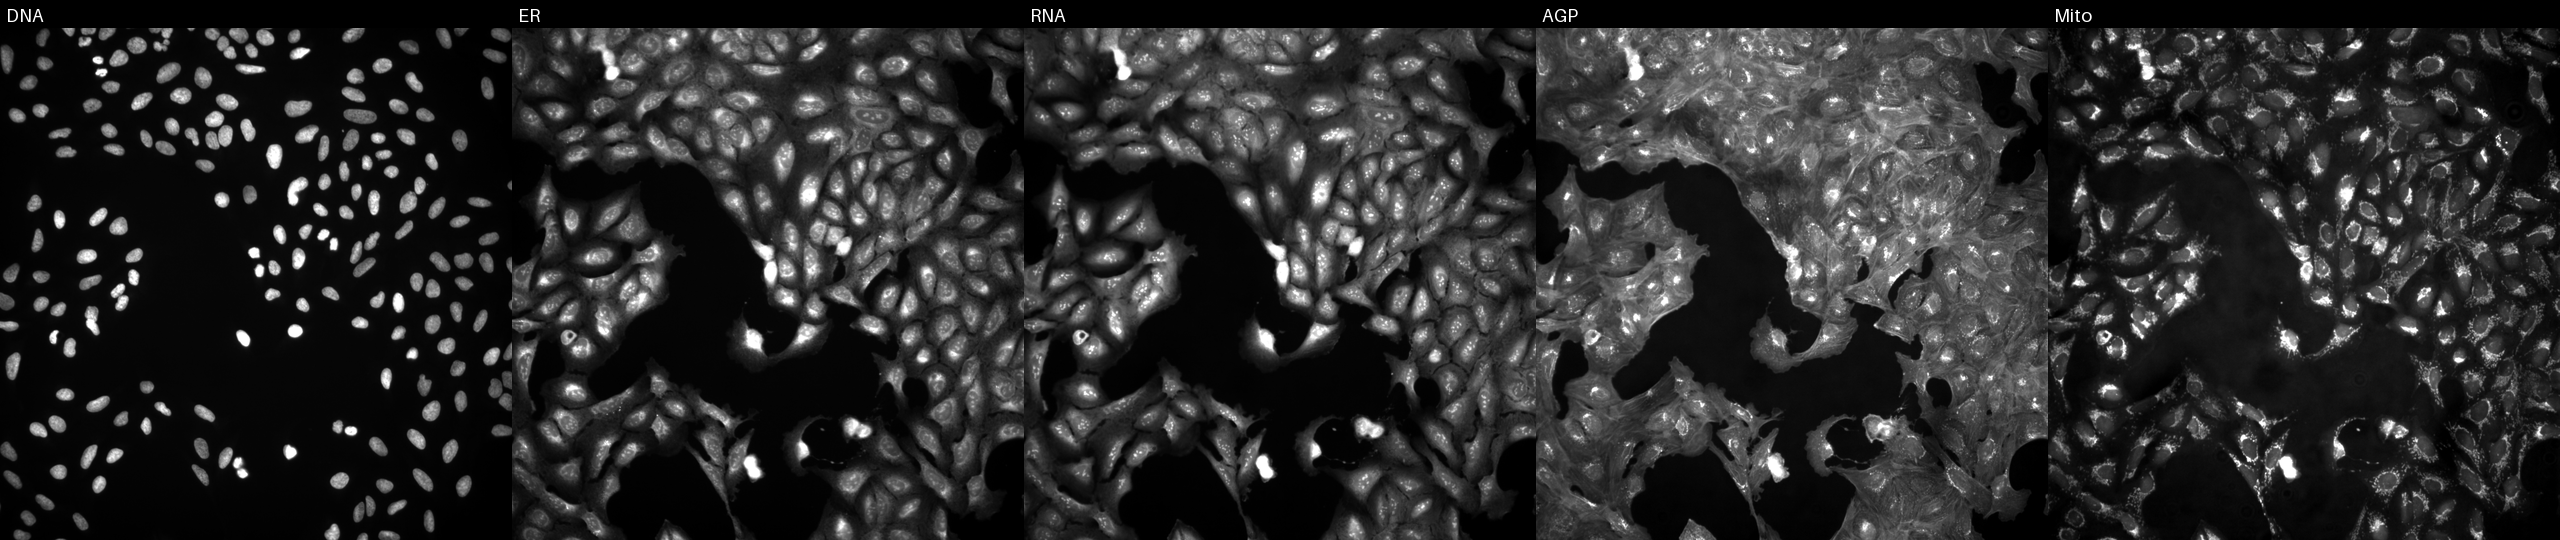
JUMP Cell Painting — ORF plate. U2OS cells untreated (empty-well control) (JUMP id JCP2022_999999). Channels (left→right): DNA, ER, RNA, AGP, and Mito.